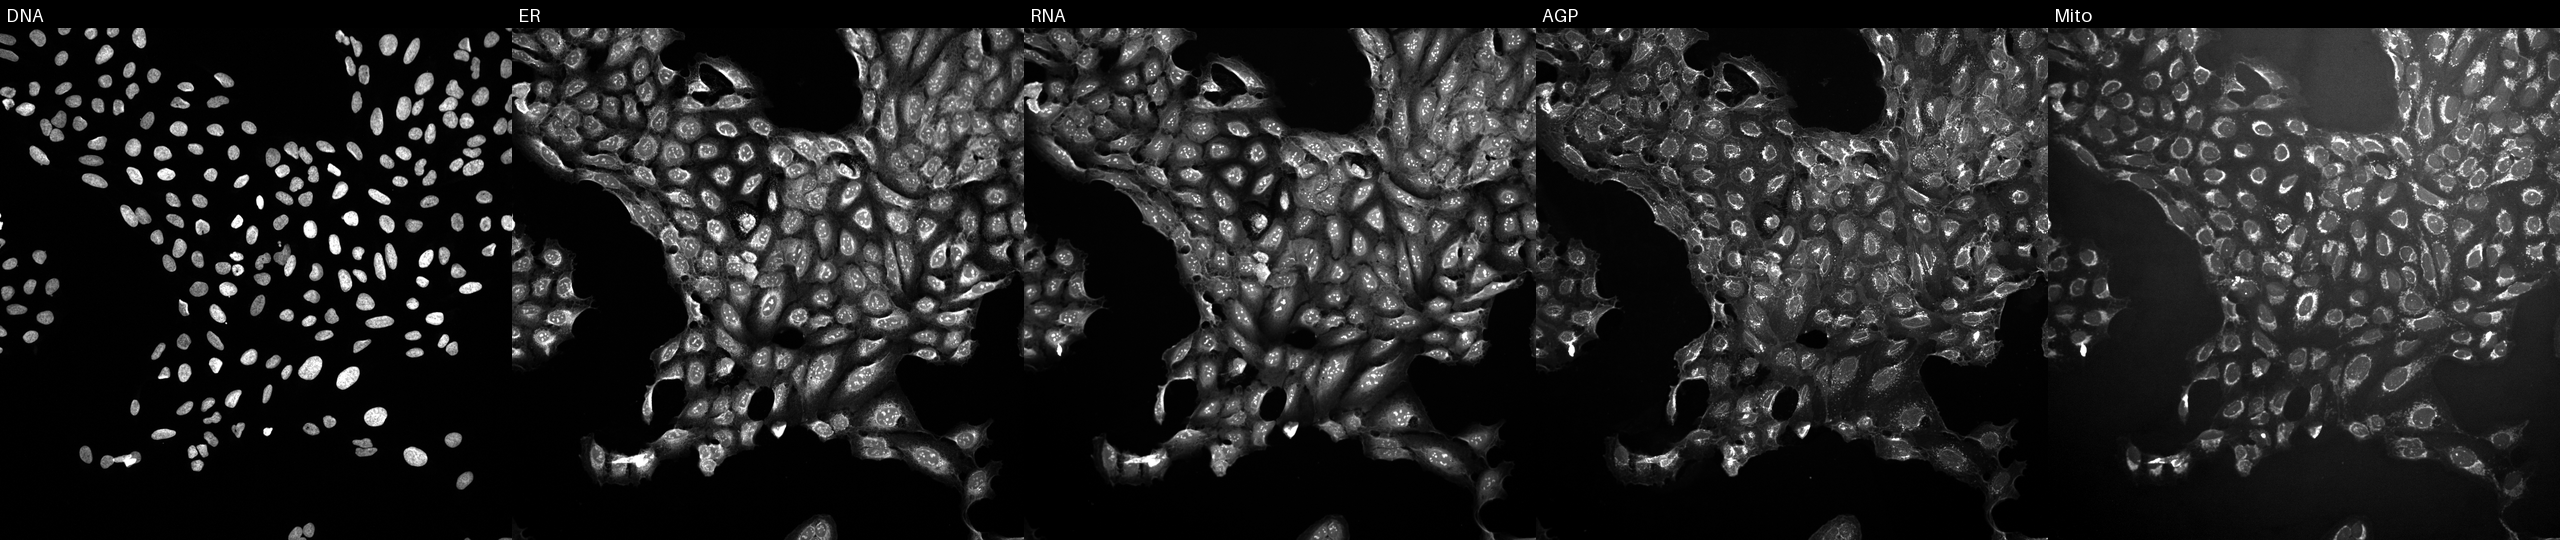
Five-channel Cell Painting image of U2OS cells treated with a small-molecule compound (InChIKey MENNDDDTIIZDDN-UHFFFAOYSA-N). From left to right: DNA, ER, RNA, AGP, and Mito.